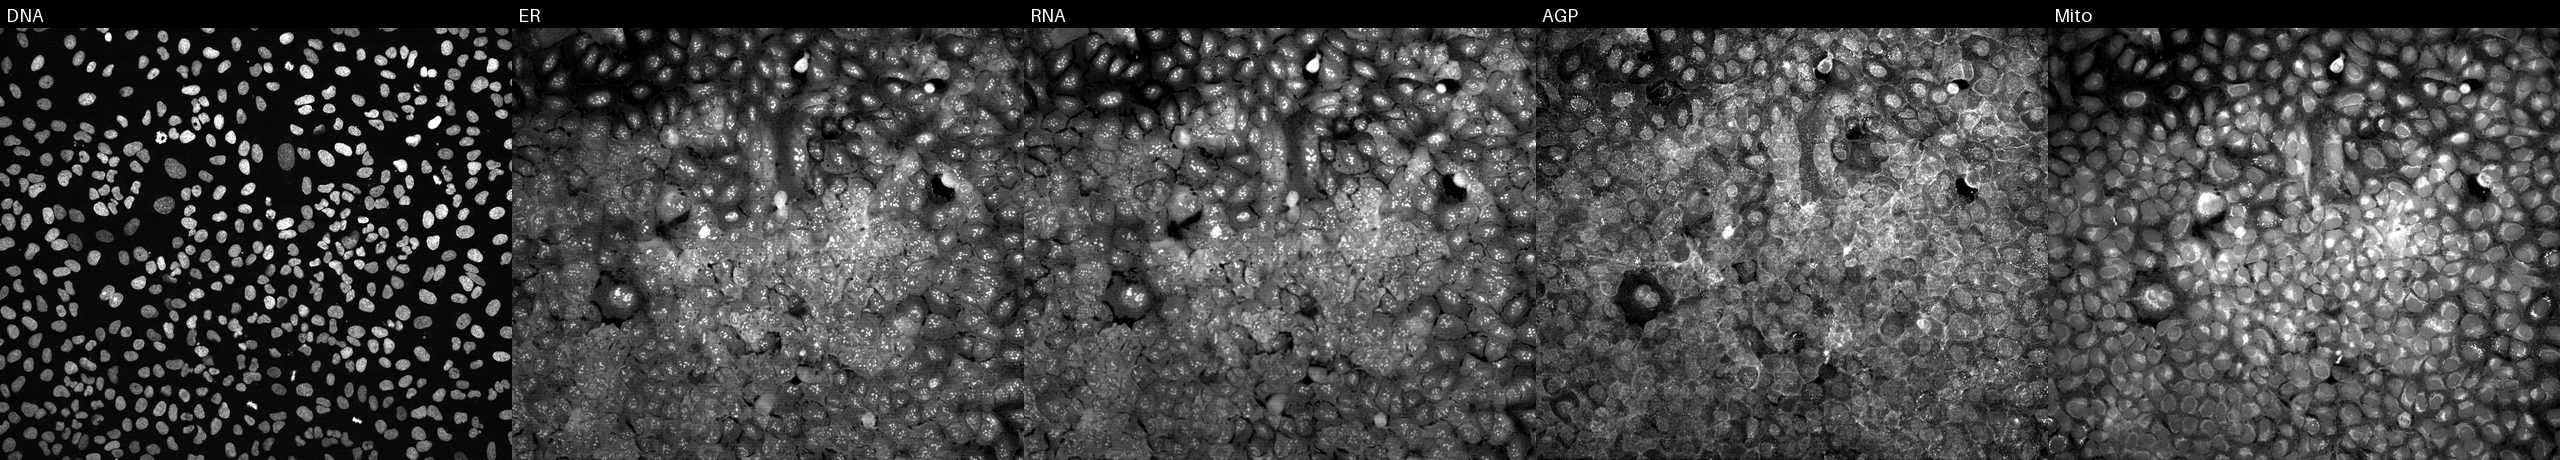
This image strip shows the five Cell Painting channels for a single field of U2OS cells with NDST4 knocked out by CRISPR (JUMP id JCP2022_804471). Channels (left→right): DNA, ER, RNA, AGP, and Mito.